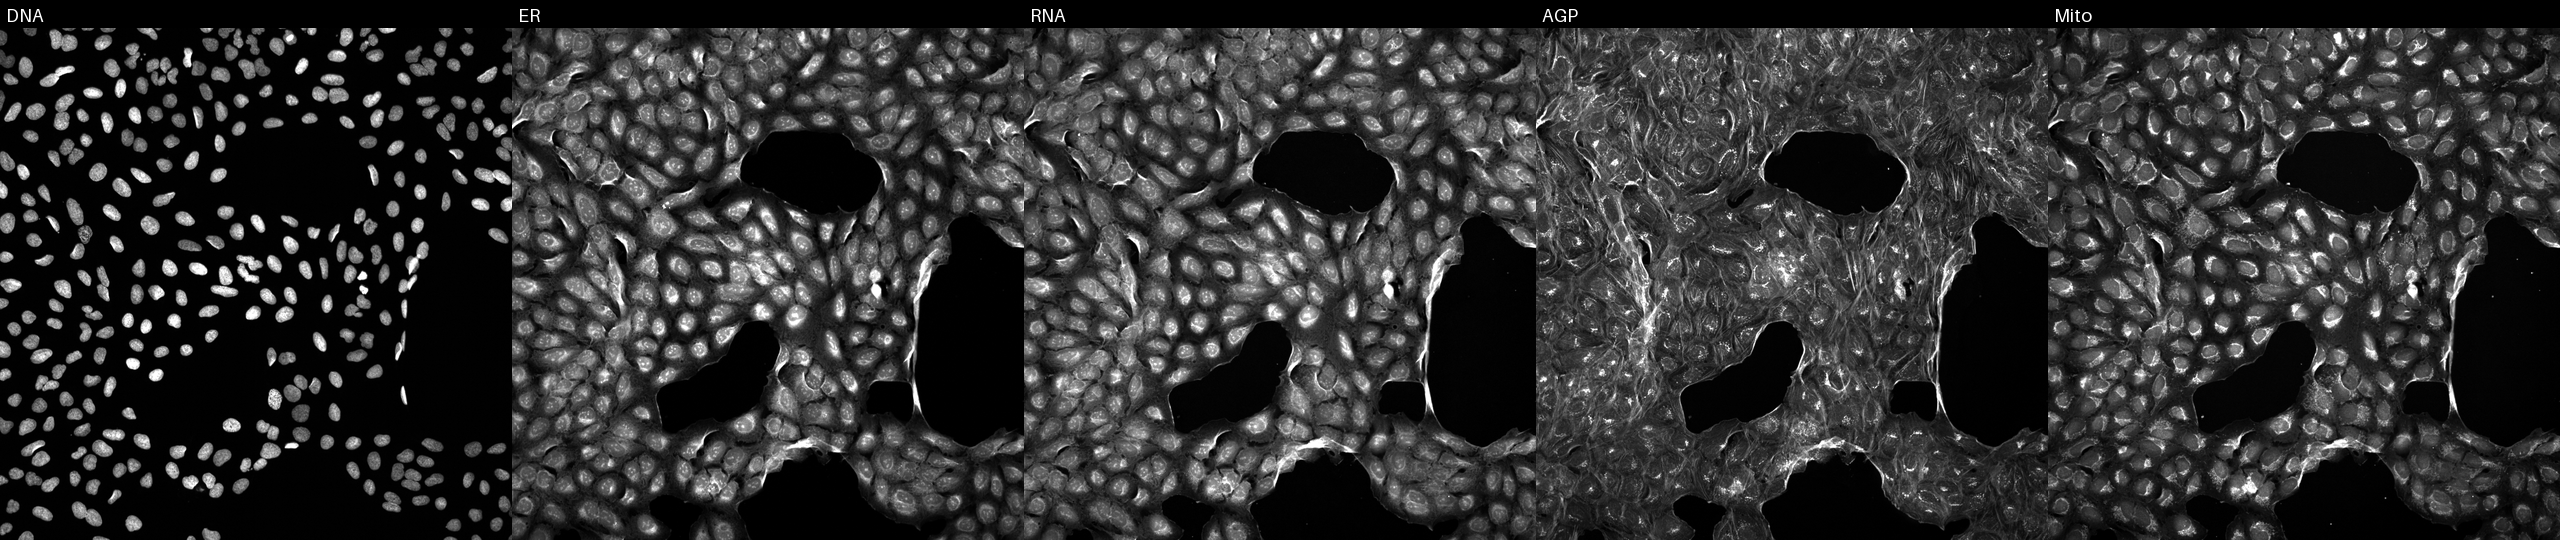
This image strip shows the five Cell Painting channels for a single field of U2OS cells exposed to a small-molecule compound. From left to right: DNA, ER, RNA, AGP, and Mito.